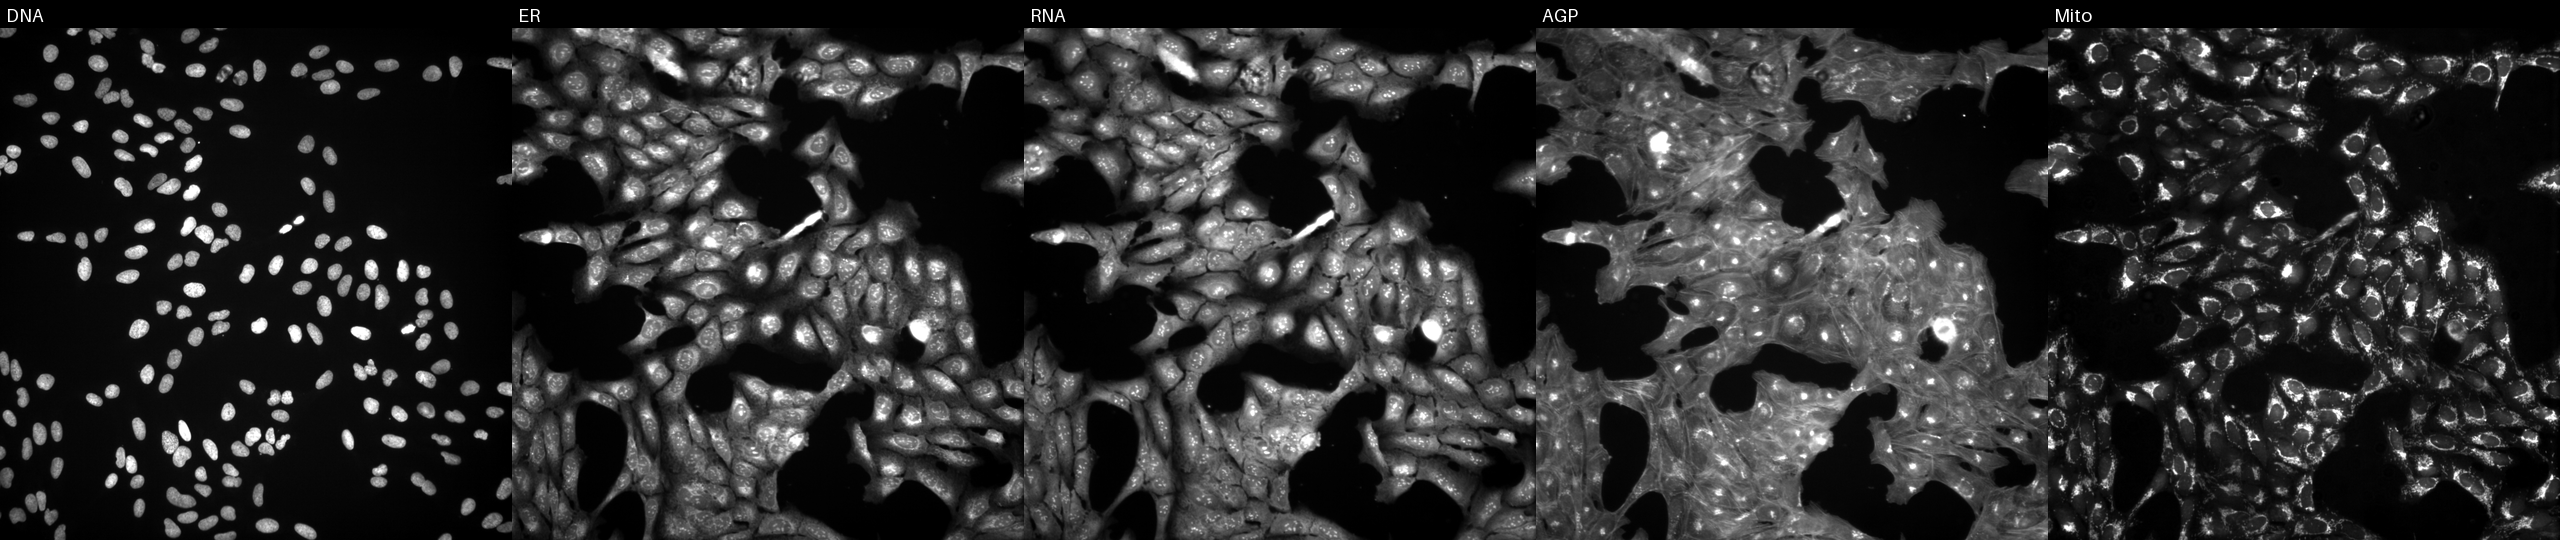
This image strip shows the five Cell Painting channels for a single field of U2OS cells exposed to a small-molecule compound (InChIKey ISQPZEASERVACR-UHFFFAOYSA-N) [SMILES: CCN(CC)C(=O)C1CC(=O)OC12CCCCC2] (JUMP id JCP2022_037166). Panels show, left to right, Hoechst 33342, concanavalin A, SYTO 14, phalloidin and WGA, MitoTracker.